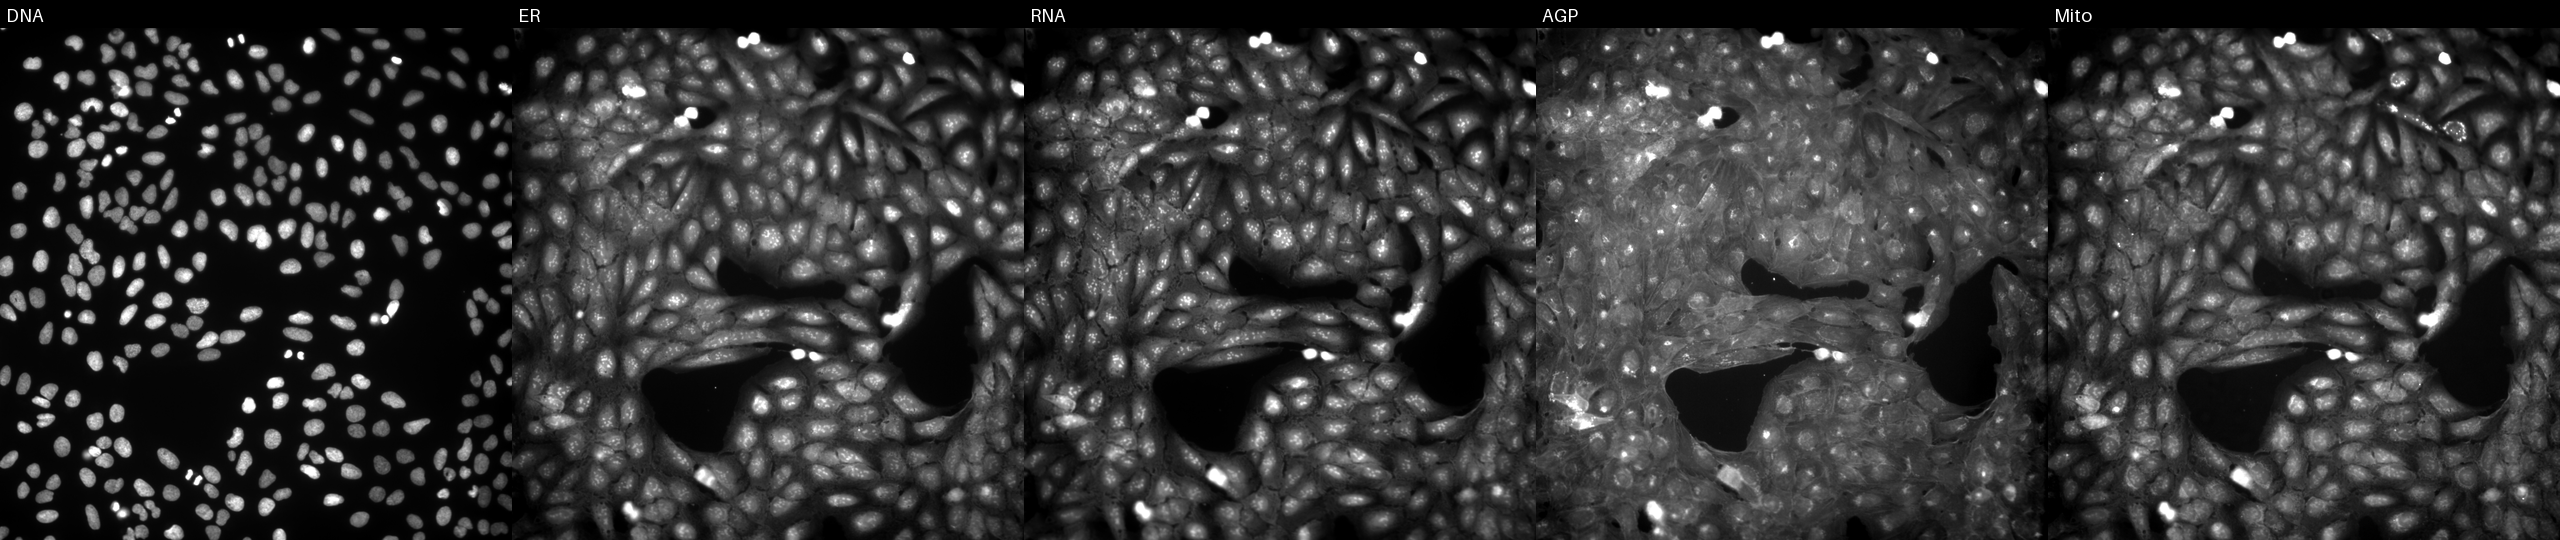
JUMP Cell Painting — COMPOUND plate. U2OS cells treated with a small-molecule compound (InChIKey VDNJSLLKVQPKKG-UHFFFAOYSA-N) [SMILES: CCCC(=O)Oc1ccc(N(C(=O)CCC)S(=O)(=O)c2cccs2)cc1]. Panels show, left to right, DNA, ER, RNA, AGP, and Mito. Source 9, plate GR00003381, well AB17.